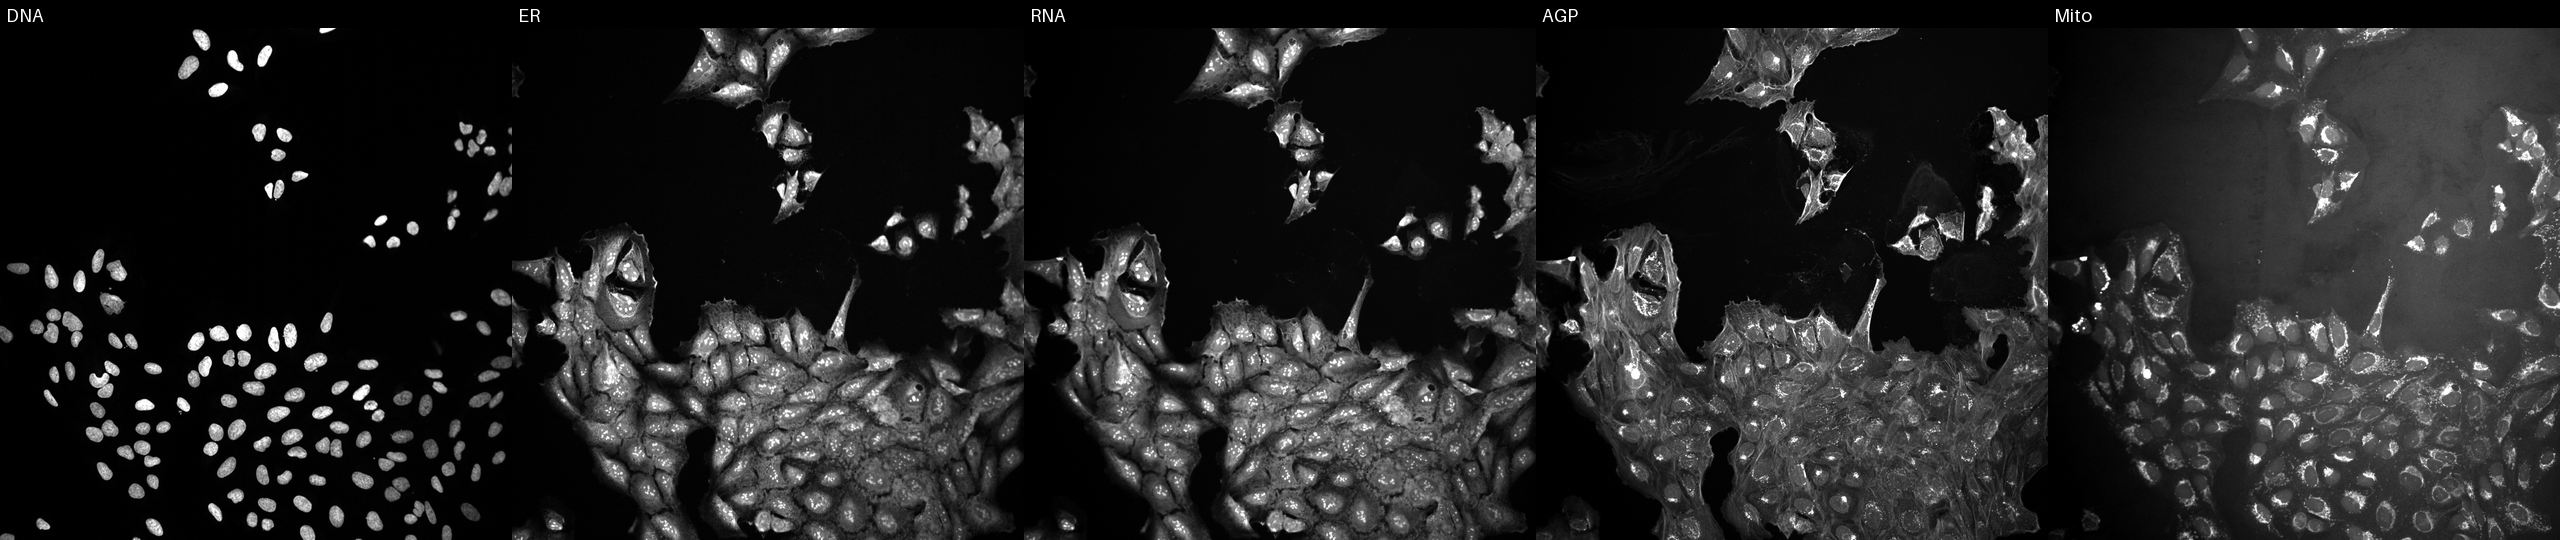
High-content fluorescence microscopy (Cell Painting). Cell line: U2OS. Perturbation: untreated (empty-well control). Channels (left→right): DNA, ER, RNA, AGP, and Mito.